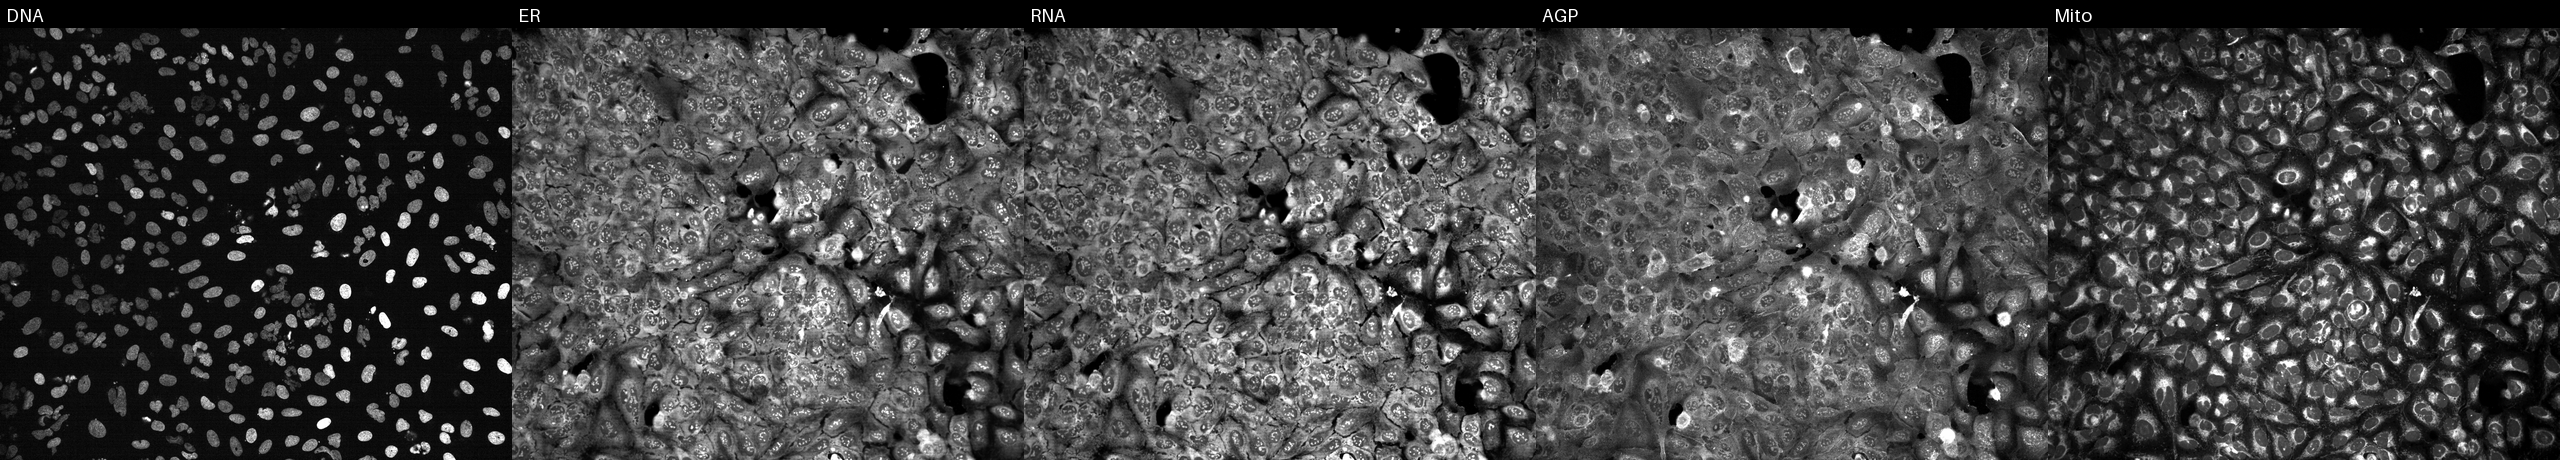
U2OS cells, Cell Painting assay, with NAA50 knocked out by CRISPR (JUMP id JCP2022_804409). The five panels, left to right, show DNA (nuclei); ER (endoplasmic reticulum); RNA (nucleoli and cytoplasmic RNA); AGP (actin cytoskeleton, Golgi, and plasma membrane); Mito (mitochondria). Each panel is percentile-stretched 16-bit fluorescence.